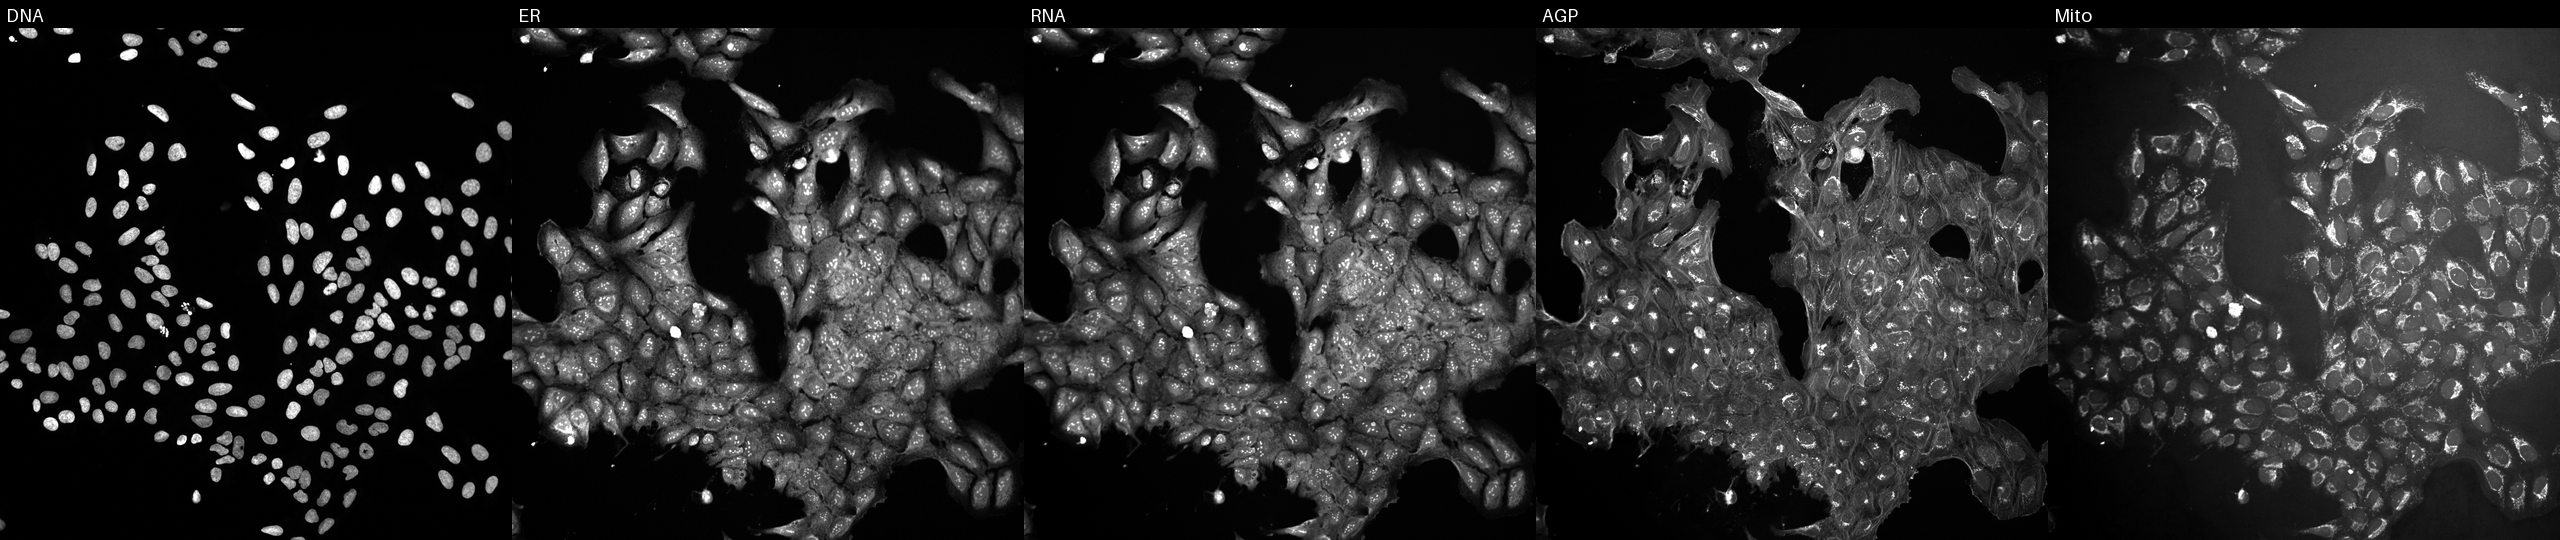
High-content fluorescence microscopy (Cell Painting). Cell line: U2OS. Perturbation: perturbed with a small-molecule compound [SMILES: CCCCSc1nc(=N)cc(N2CCC3(CC2)CN(C)CCN3C)[nH]1]. Panels show, left to right, DNA, ER, RNA, AGP, and Mito.